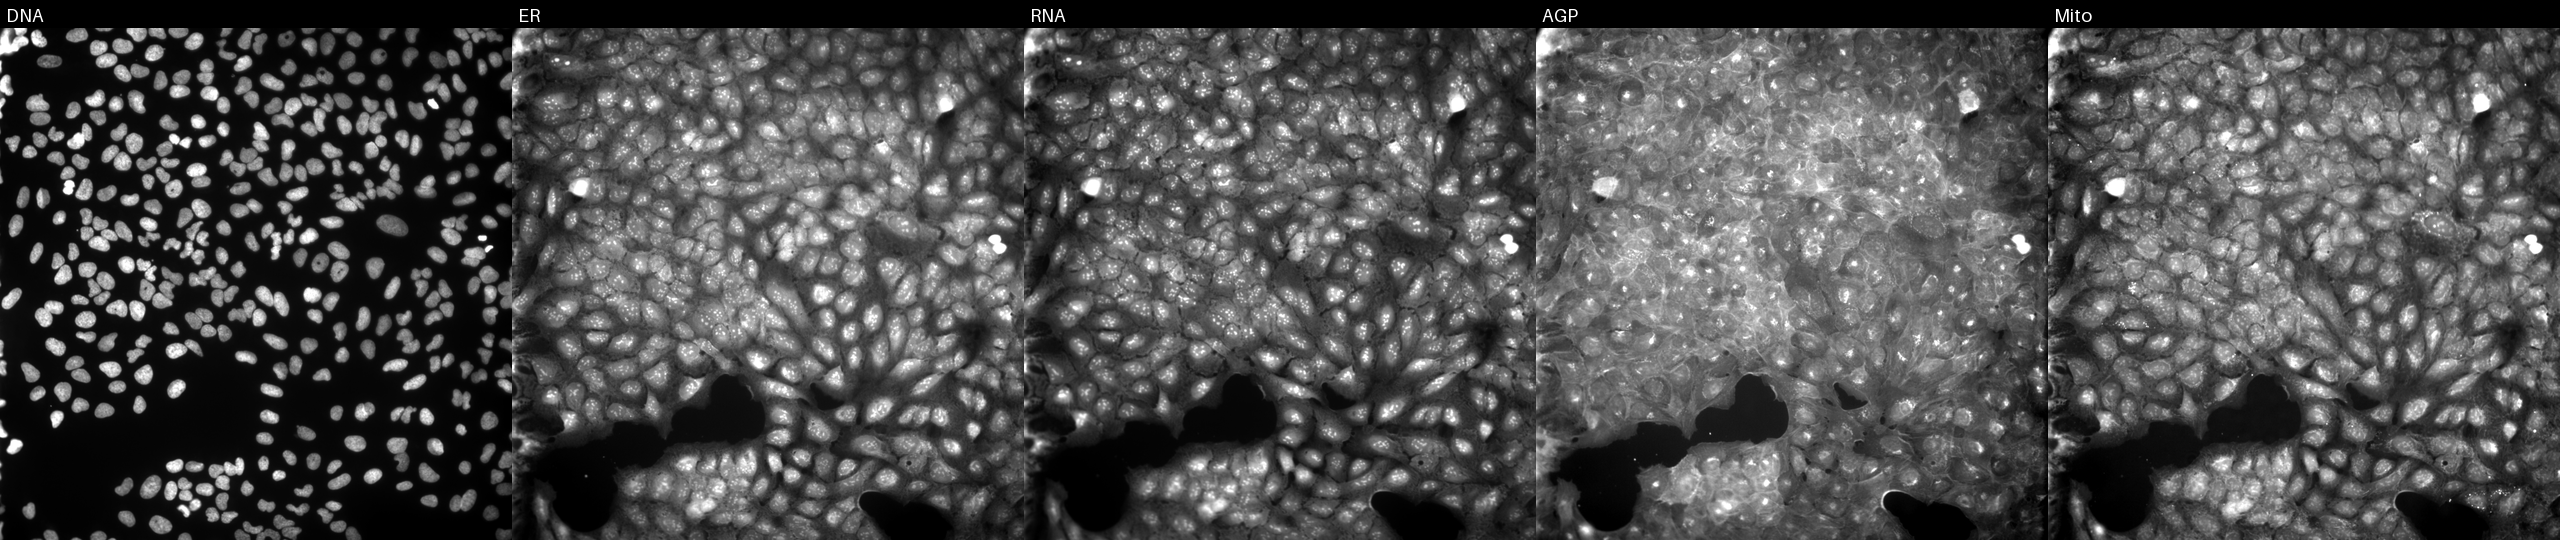
Five-channel Cell Painting image of U2OS cells treated with a small-molecule compound (InChIKey YWOBTEHNVMIYGH-UHFFFAOYSA-N). Panels show, left to right, DNA, ER, RNA, AGP, and Mito.